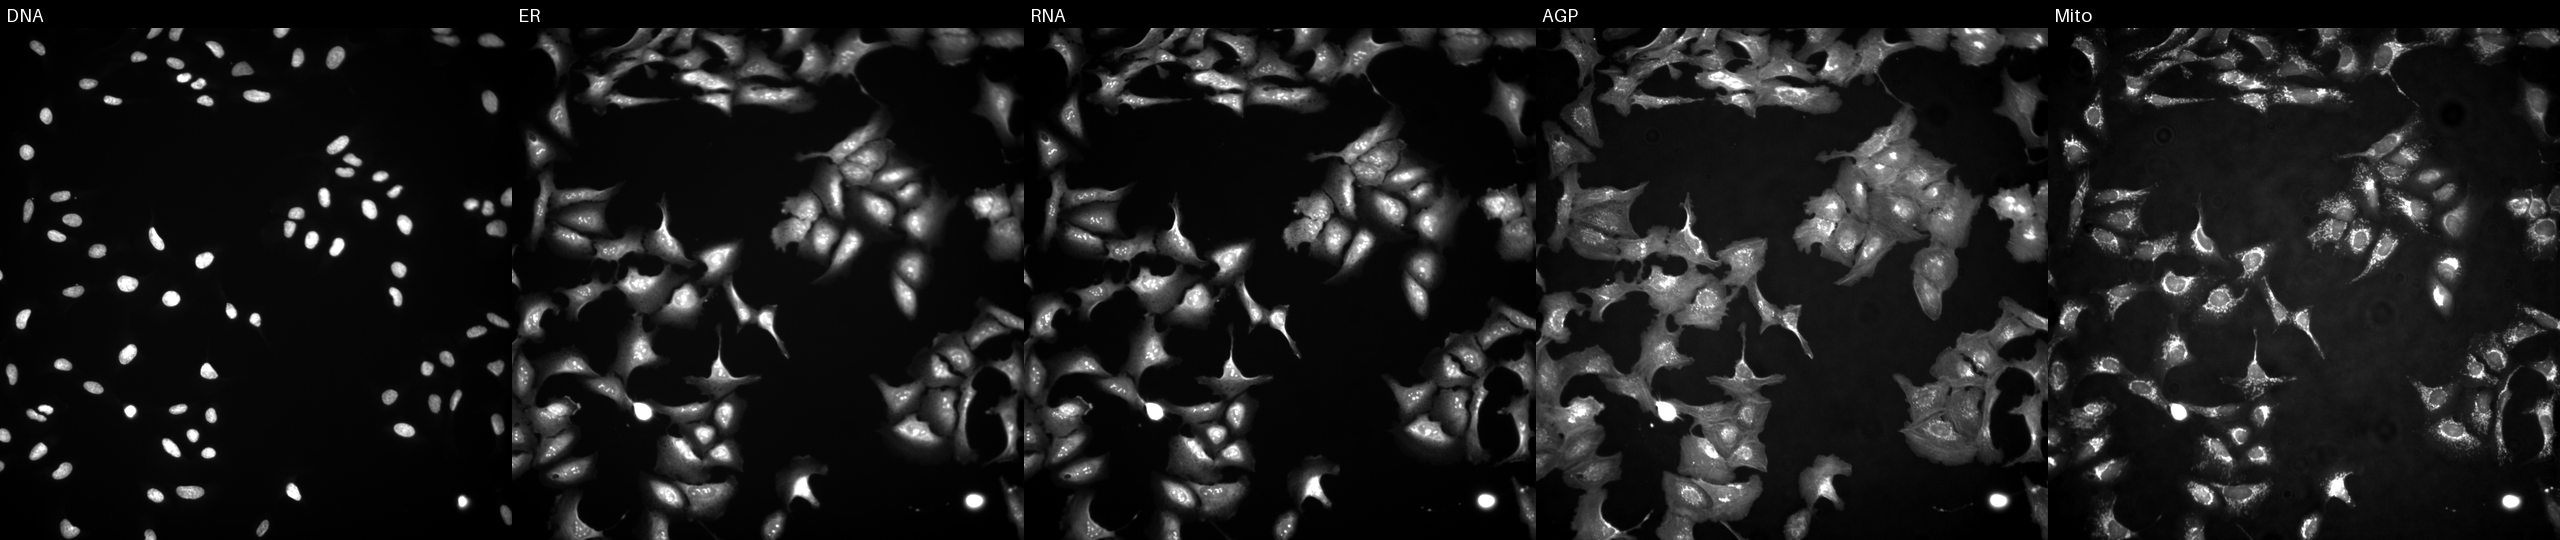
Panels show, left to right, DNA, ER, RNA, AGP, and Mito. U2OS osteosarcoma cells transduced with an ORF construct for RUVBL2. Cell Painting assay, JUMP-CP dataset.